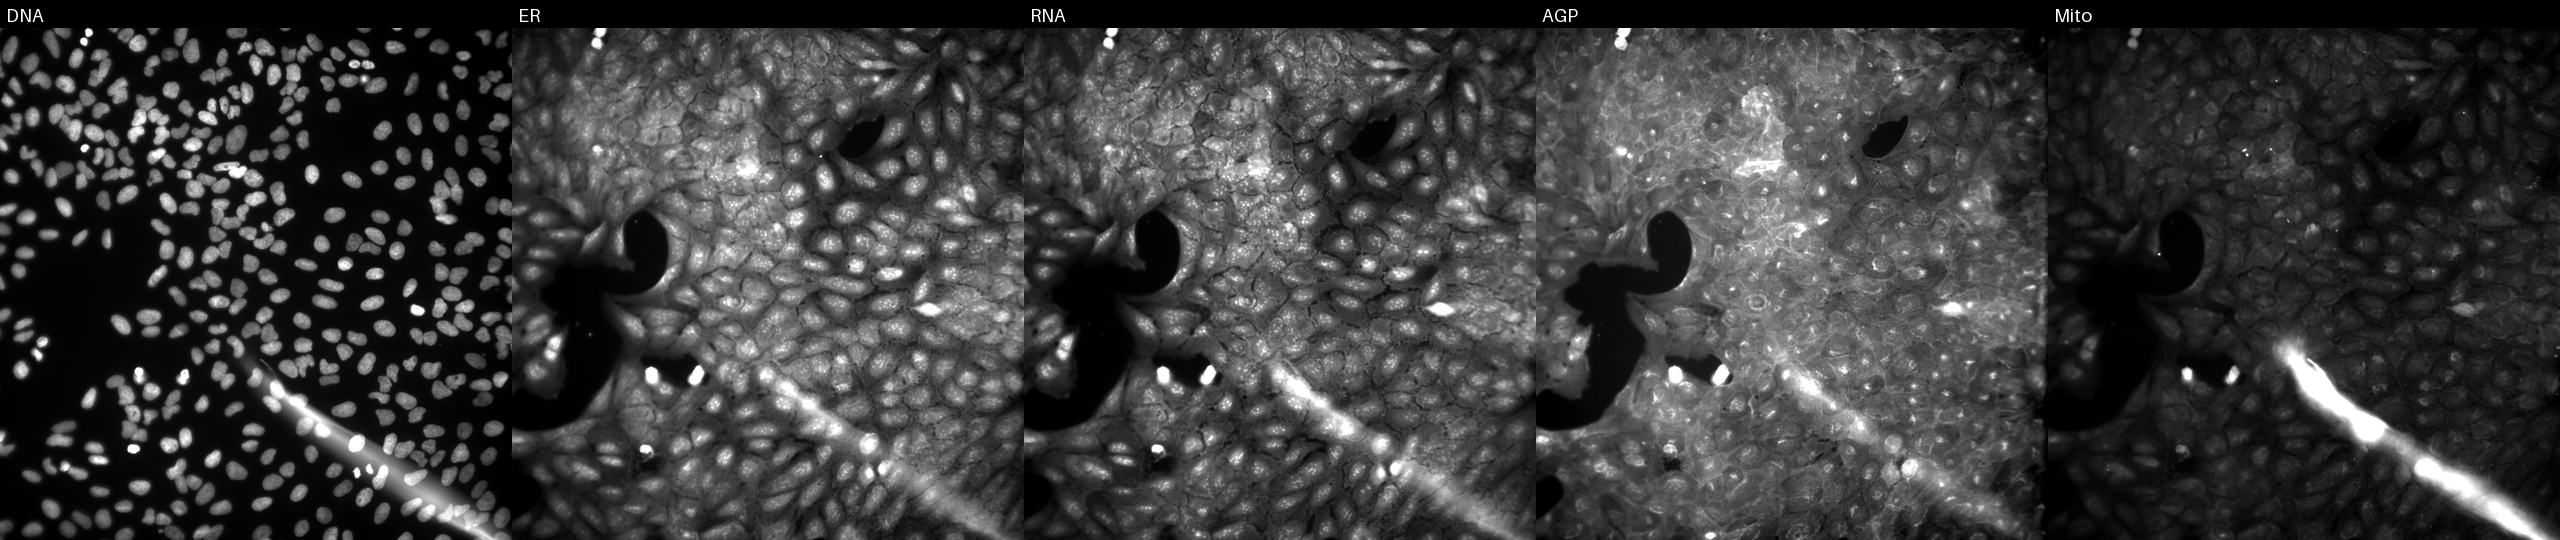
Channels (left→right): DNA (nuclei); ER (endoplasmic reticulum); RNA (nucleoli and cytoplasmic RNA); AGP (actin cytoskeleton, Golgi, and plasma membrane); Mito (mitochondria). U2OS osteosarcoma cells treated with a small-molecule compound (JUMP id JCP2022_090627). Cell Painting assay, JUMP-CP dataset. Source 9, plate GR00003381, well E46.